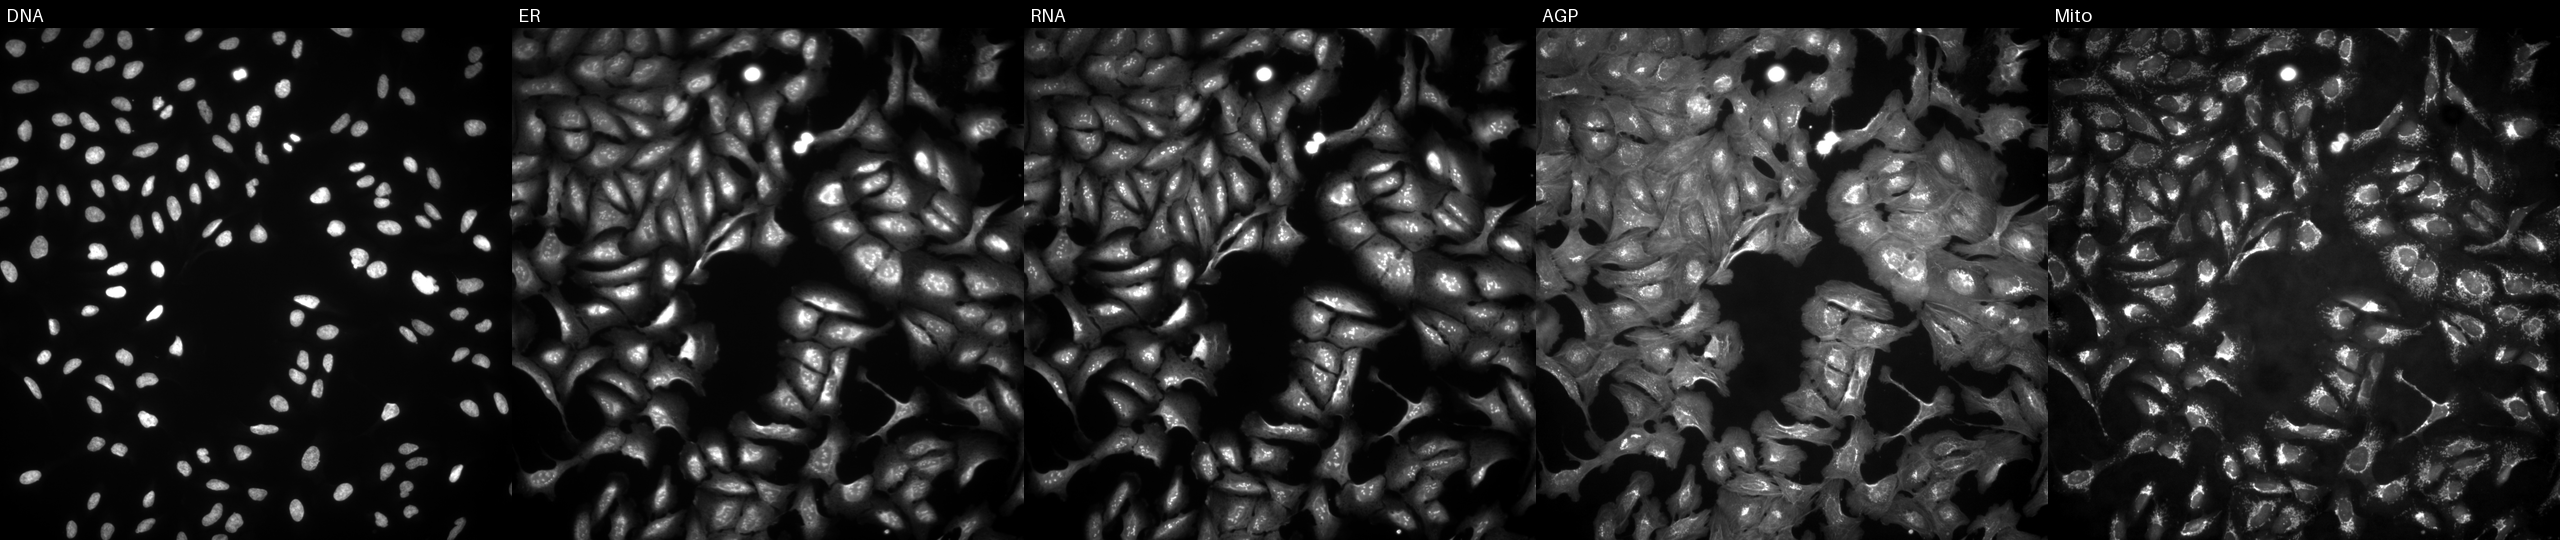
JUMP Cell Painting — ORF plate. U2OS cells transduced with an ORF construct for ADAP1. Channels (left→right): DNA, ER, RNA, AGP, and Mito.